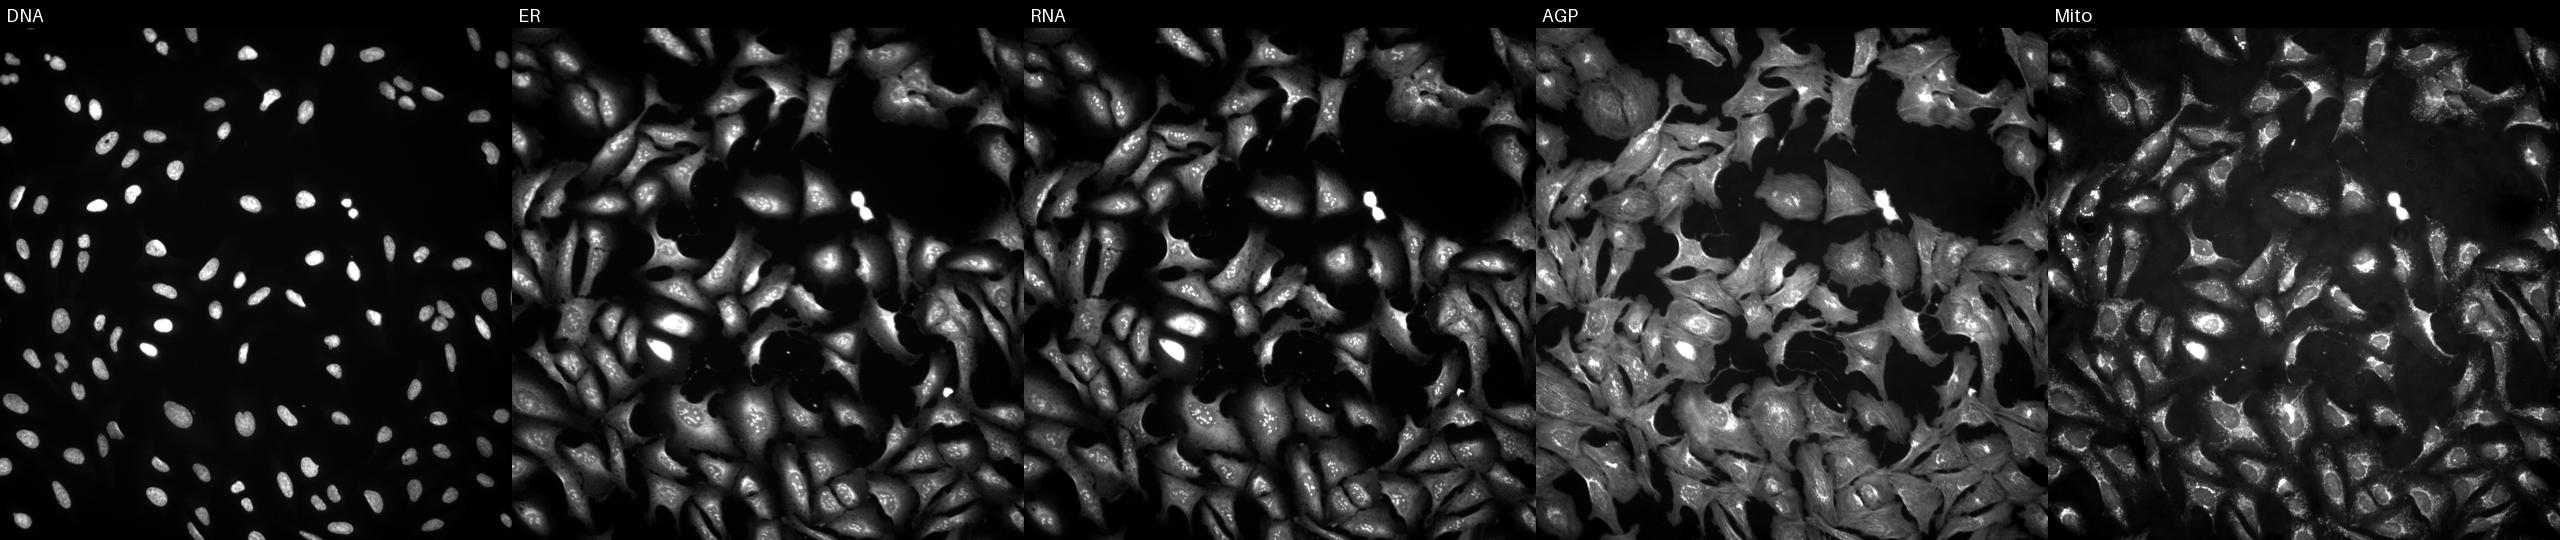
High-content fluorescence microscopy (Cell Painting). Cell line: U2OS. Perturbation: expressing LacZ (ORF negative control) (JUMP id JCP2022_915131). Channels (left→right): DNA (nuclei); ER (endoplasmic reticulum); RNA (nucleoli and cytoplasmic RNA); AGP (actin cytoskeleton, Golgi, and plasma membrane); Mito (mitochondria).